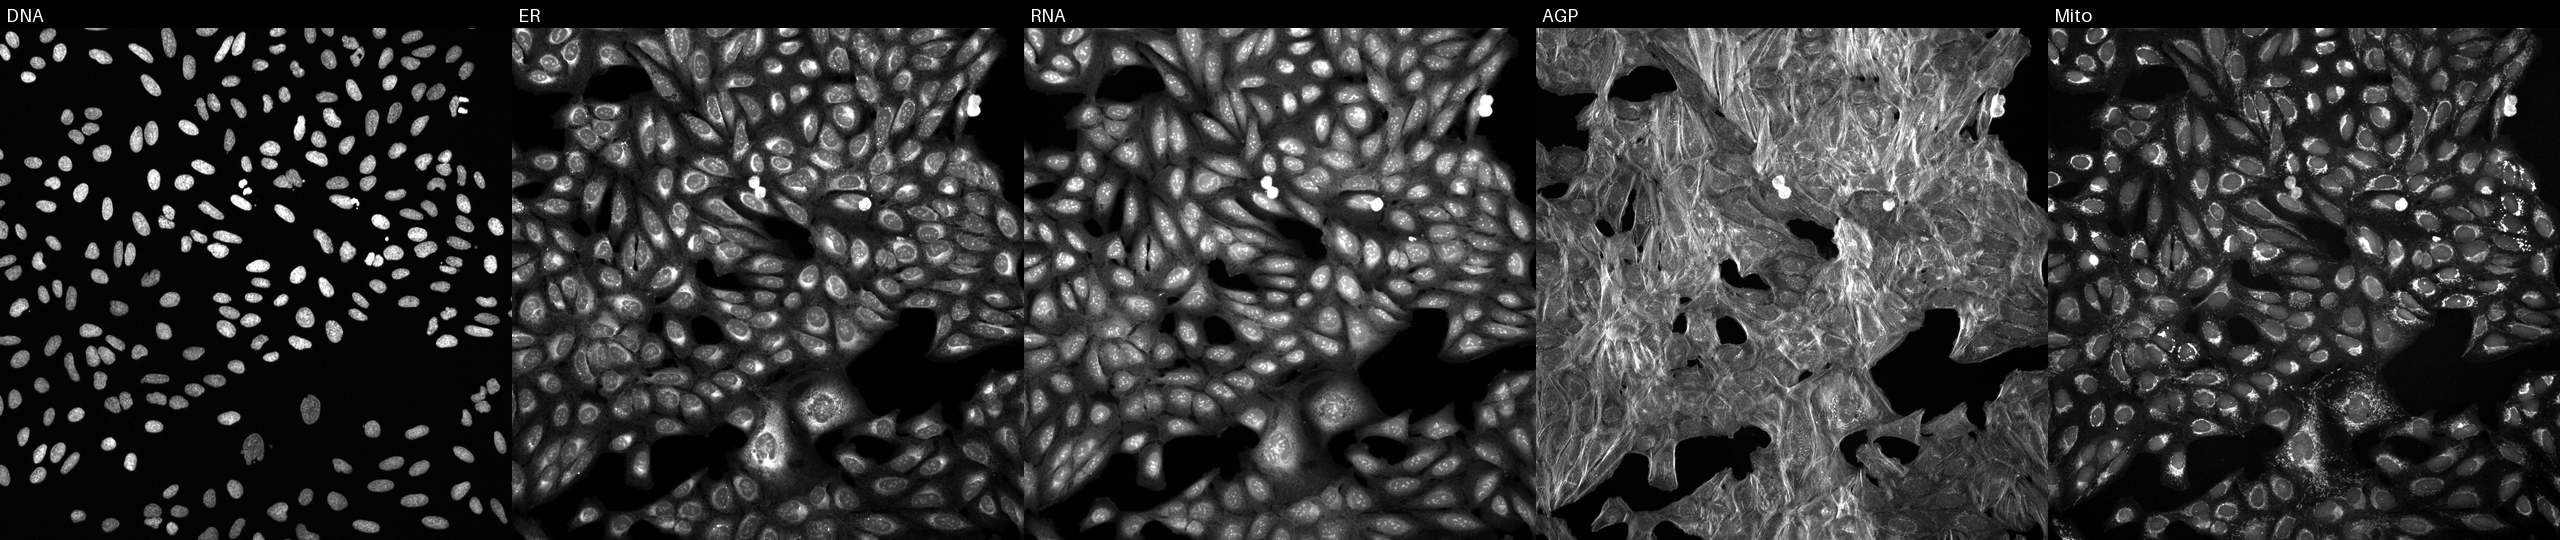
The five panels, left to right, show Hoechst 33342, concanavalin A, SYTO 14, phalloidin and WGA, MitoTracker. U2OS osteosarcoma cells perturbed with a small-molecule compound (InChIKey JHSXDAWGLCZYSM-UHFFFAOYSA-N). Cell Painting assay, JUMP-CP dataset. Source 6, plate 110000293093, well H10.